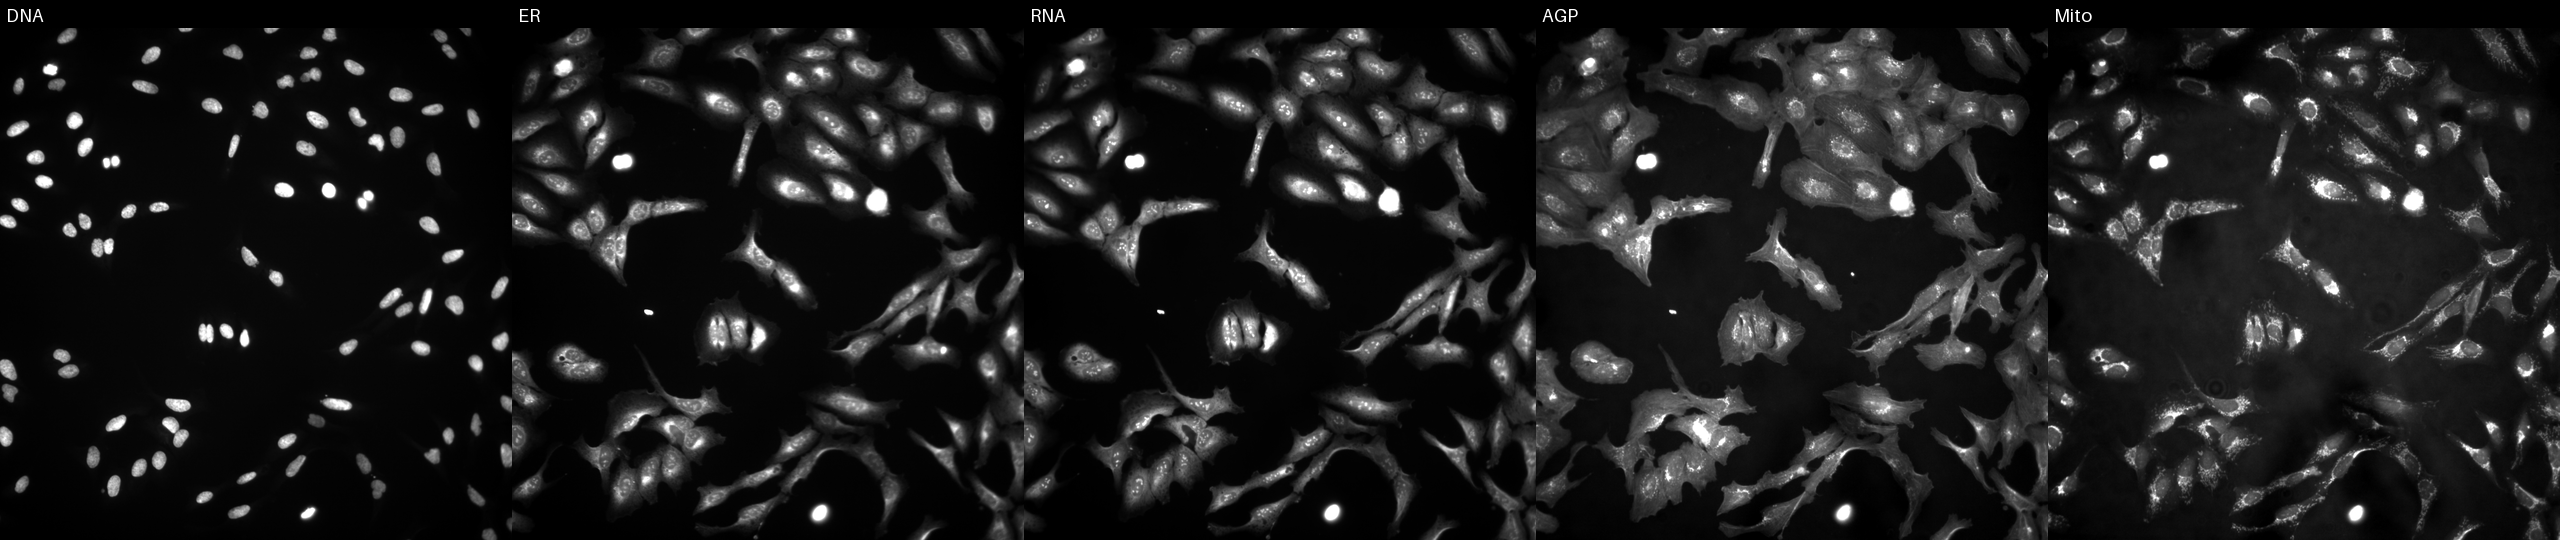
U2OS cells, Cell Painting assay, overexpressing ARL8A via ORF transduction (JUMP id JCP2022_904525). The five panels, left to right, show DNA (nuclei); ER (endoplasmic reticulum); RNA (nucleoli and cytoplasmic RNA); AGP (actin cytoskeleton, Golgi, and plasma membrane); Mito (mitochondria). Each panel is percentile-stretched 16-bit fluorescence. Source 4, plate BR00121543, well N22.